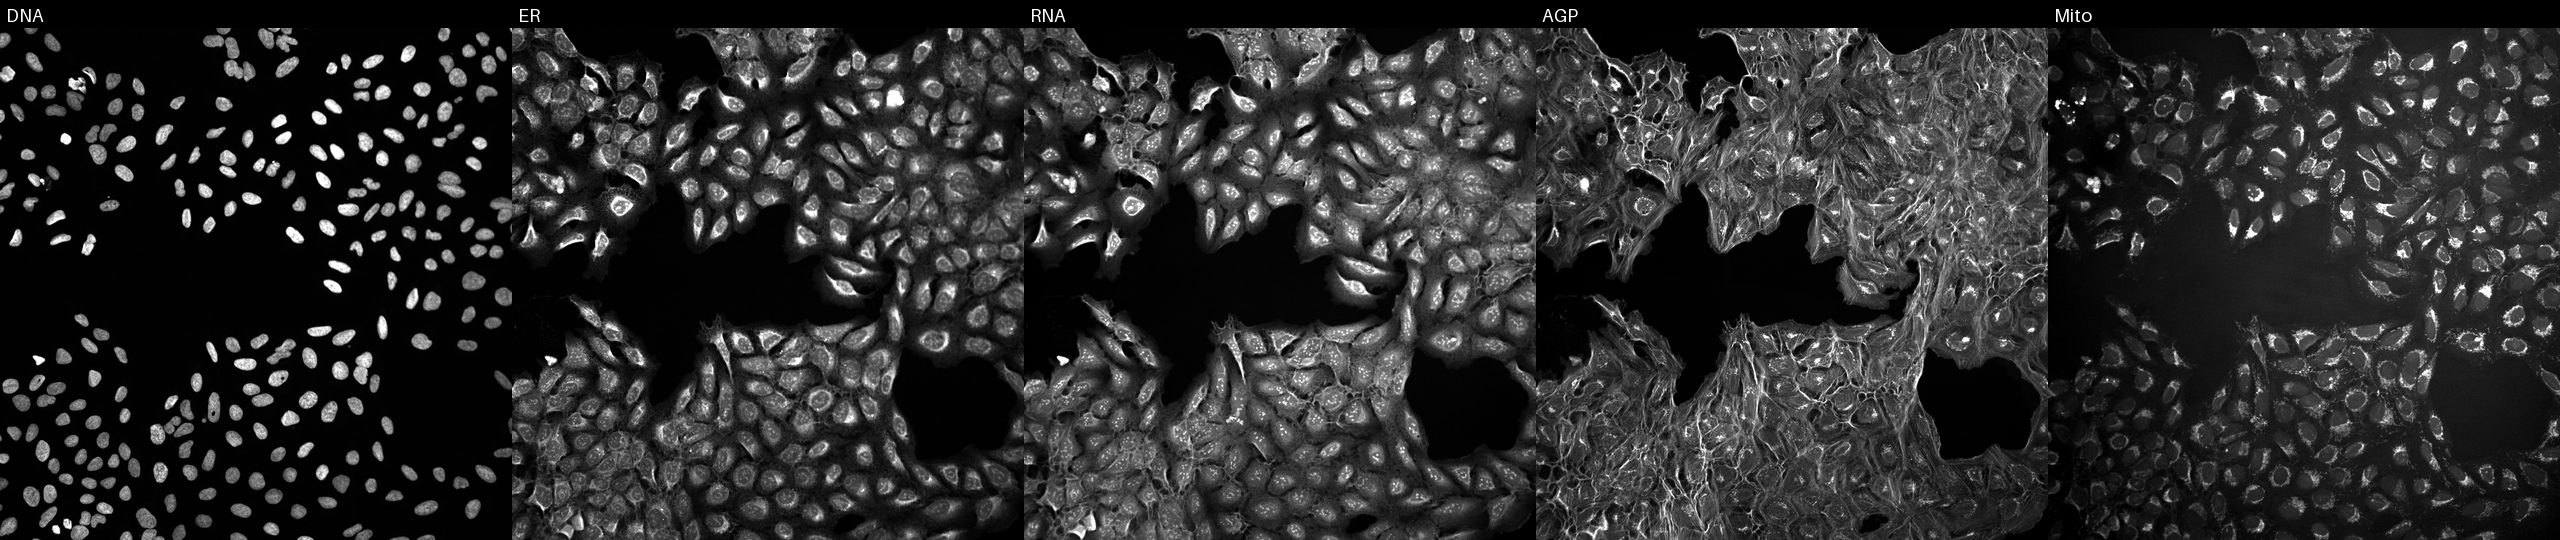
Five-channel Cell Painting image of U2OS cells in an empty control well (no perturbation) (JUMP id JCP2022_999999). The five panels, left to right, show Hoechst 33342, concanavalin A, SYTO 14, phalloidin and WGA, MitoTracker.